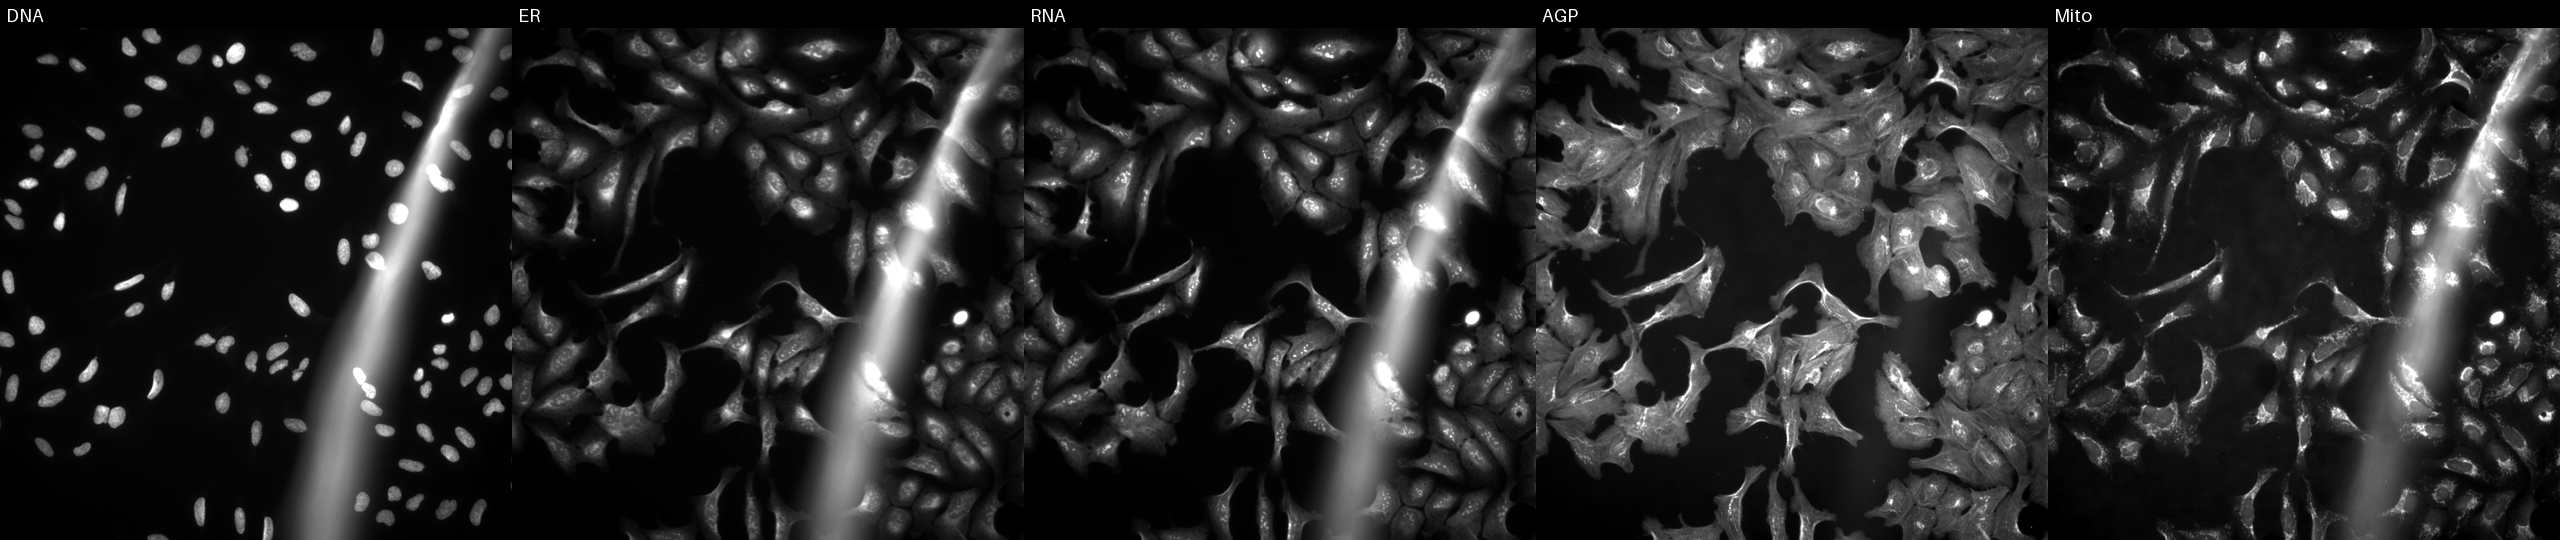
U2OS cells, Cell Painting assay, with RILPL2 overexpressed (ORF) (JUMP id JCP2022_909124). From left to right: DNA (nuclei); ER (endoplasmic reticulum); RNA (nucleoli and cytoplasmic RNA); AGP (actin cytoskeleton, Golgi, and plasma membrane); Mito (mitochondria). Each panel is percentile-stretched 16-bit fluorescence. Source 4, plate BR00123509, well N10.